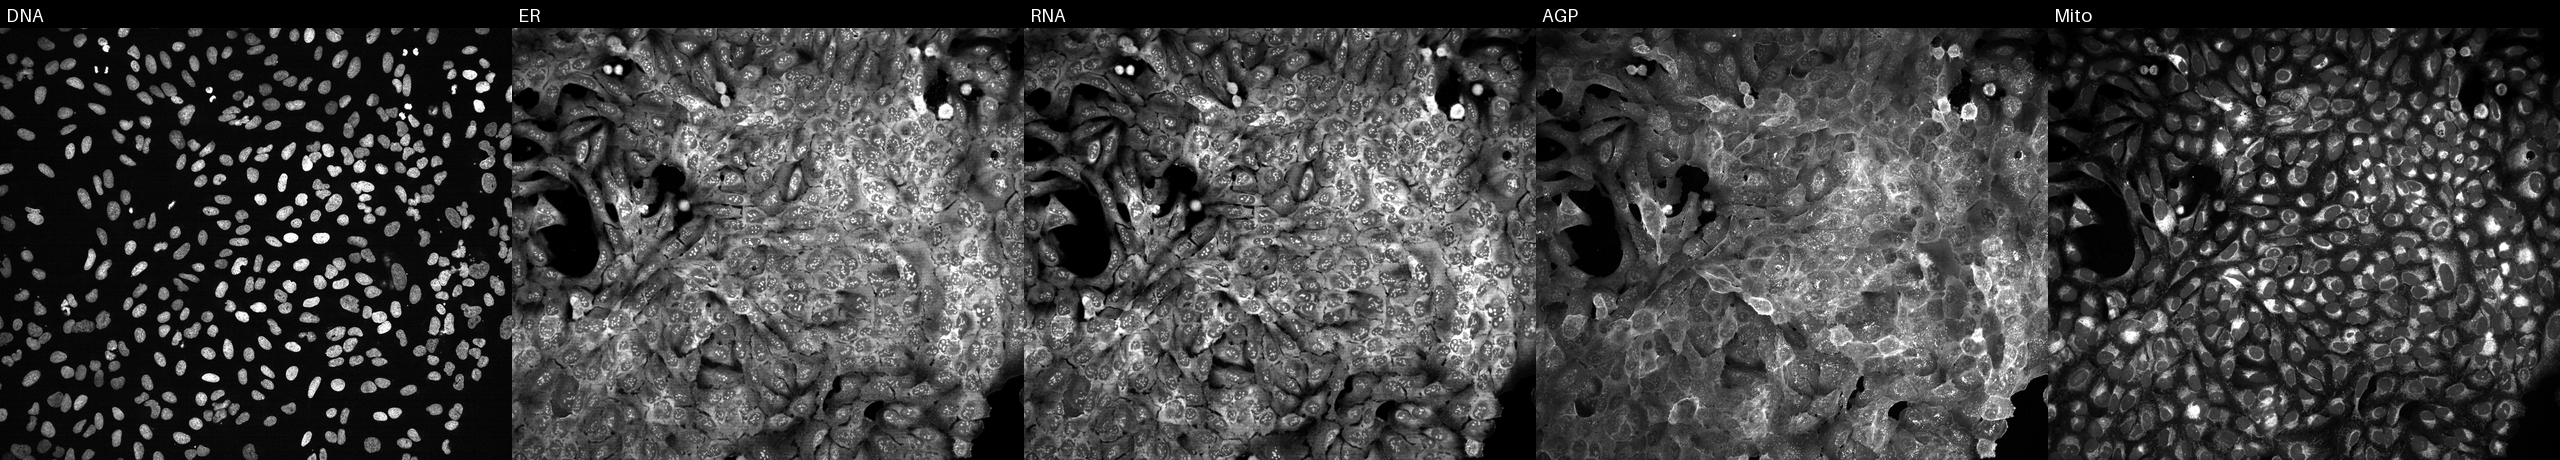
Five-channel Cell Painting image of U2OS cells with KLK4 knocked out by CRISPR. The five panels, left to right, show DNA, ER, RNA, AGP, and Mito. Source 13, plate CP-CC9-R6-19, well L15.